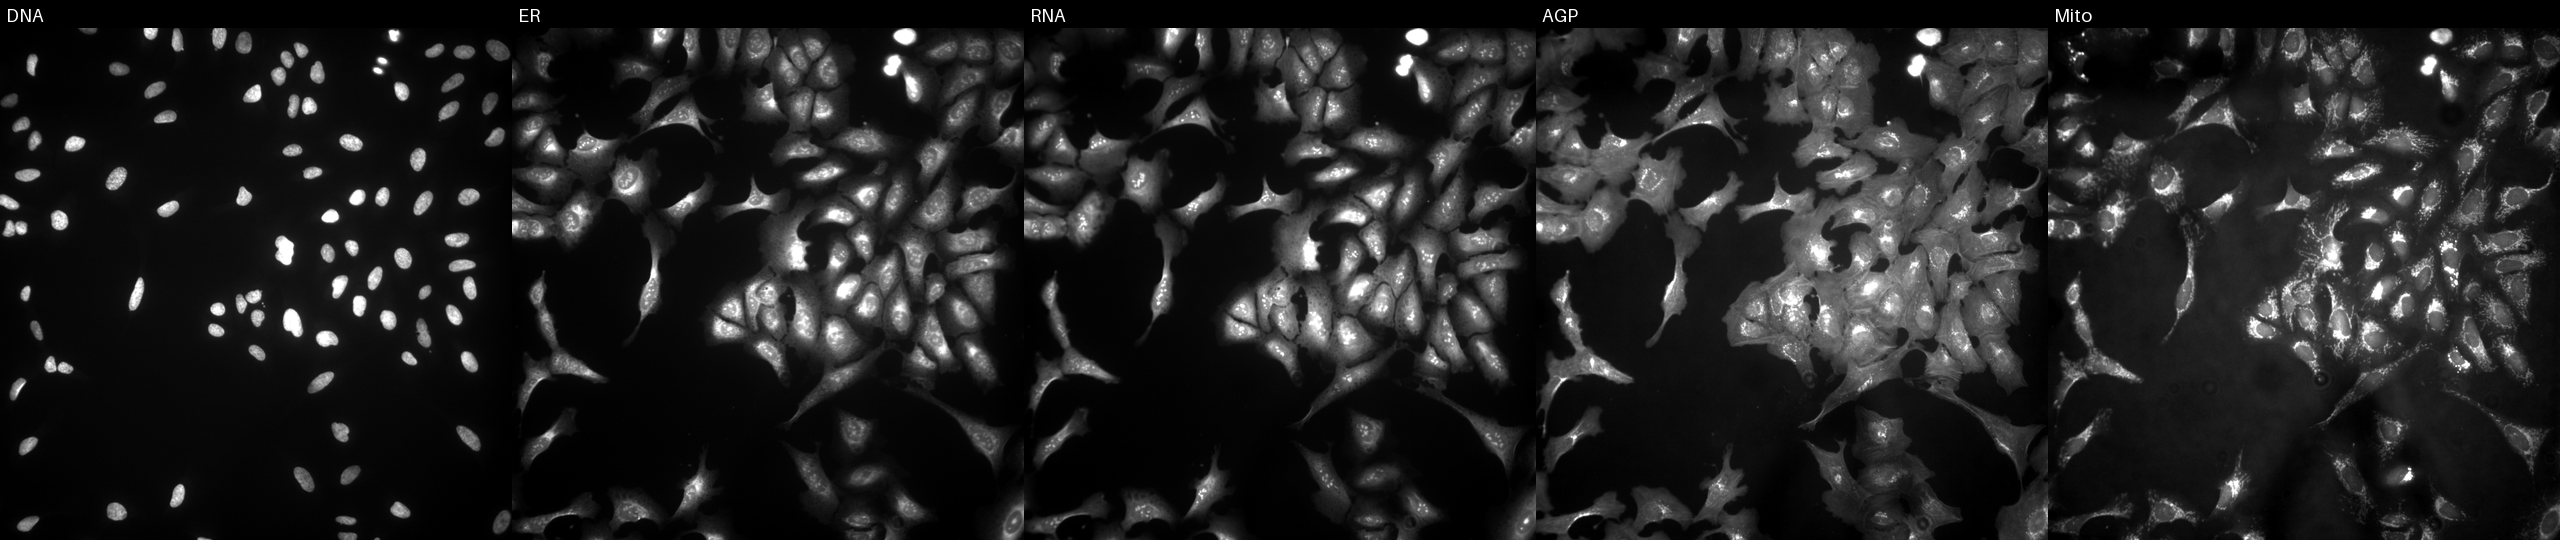
JUMP Cell Painting — ORF plate. U2OS cells transduced with an ORF construct for PLXDC2 (JUMP id JCP2022_912004). Channels (left→right): DNA (nuclei); ER (endoplasmic reticulum); RNA (nucleoli and cytoplasmic RNA); AGP (actin cytoskeleton, Golgi, and plasma membrane); Mito (mitochondria). Source 4, plate BR00123506, well N23.